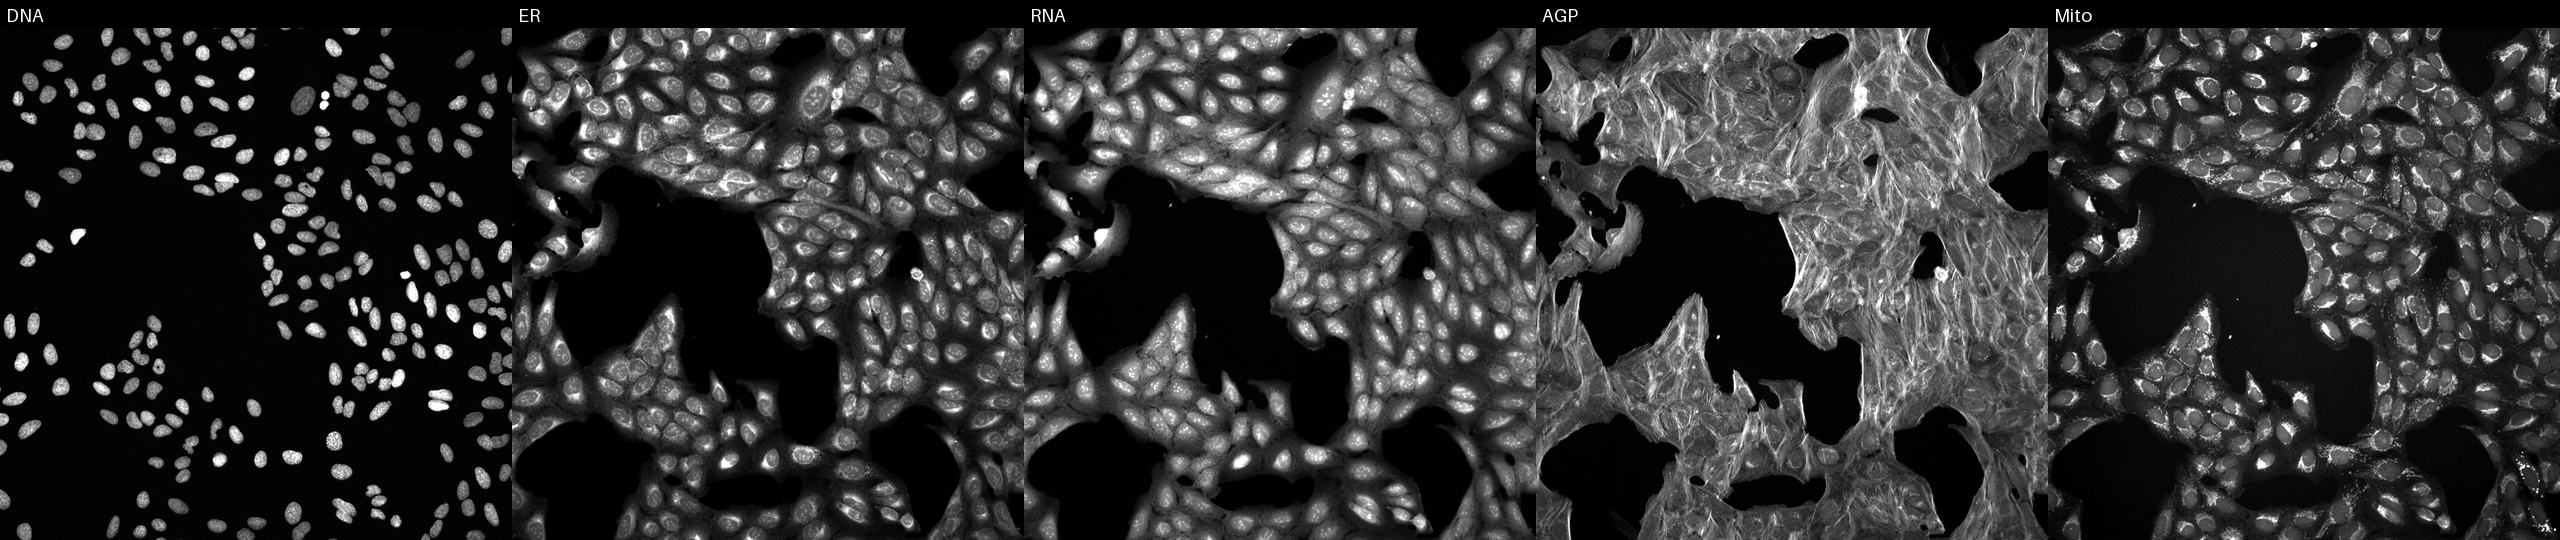
U2OS cells, Cell Painting assay, exposed to a small-molecule compound (InChIKey LRRMQNGSYOUANY-UHFFFAOYSA-N). Panels show, left to right, DNA (nuclei); ER (endoplasmic reticulum); RNA (nucleoli and cytoplasmic RNA); AGP (actin cytoskeleton, Golgi, and plasma membrane); Mito (mitochondria). Each panel is percentile-stretched 16-bit fluorescence. Source 6, plate 110000293093, well K19.